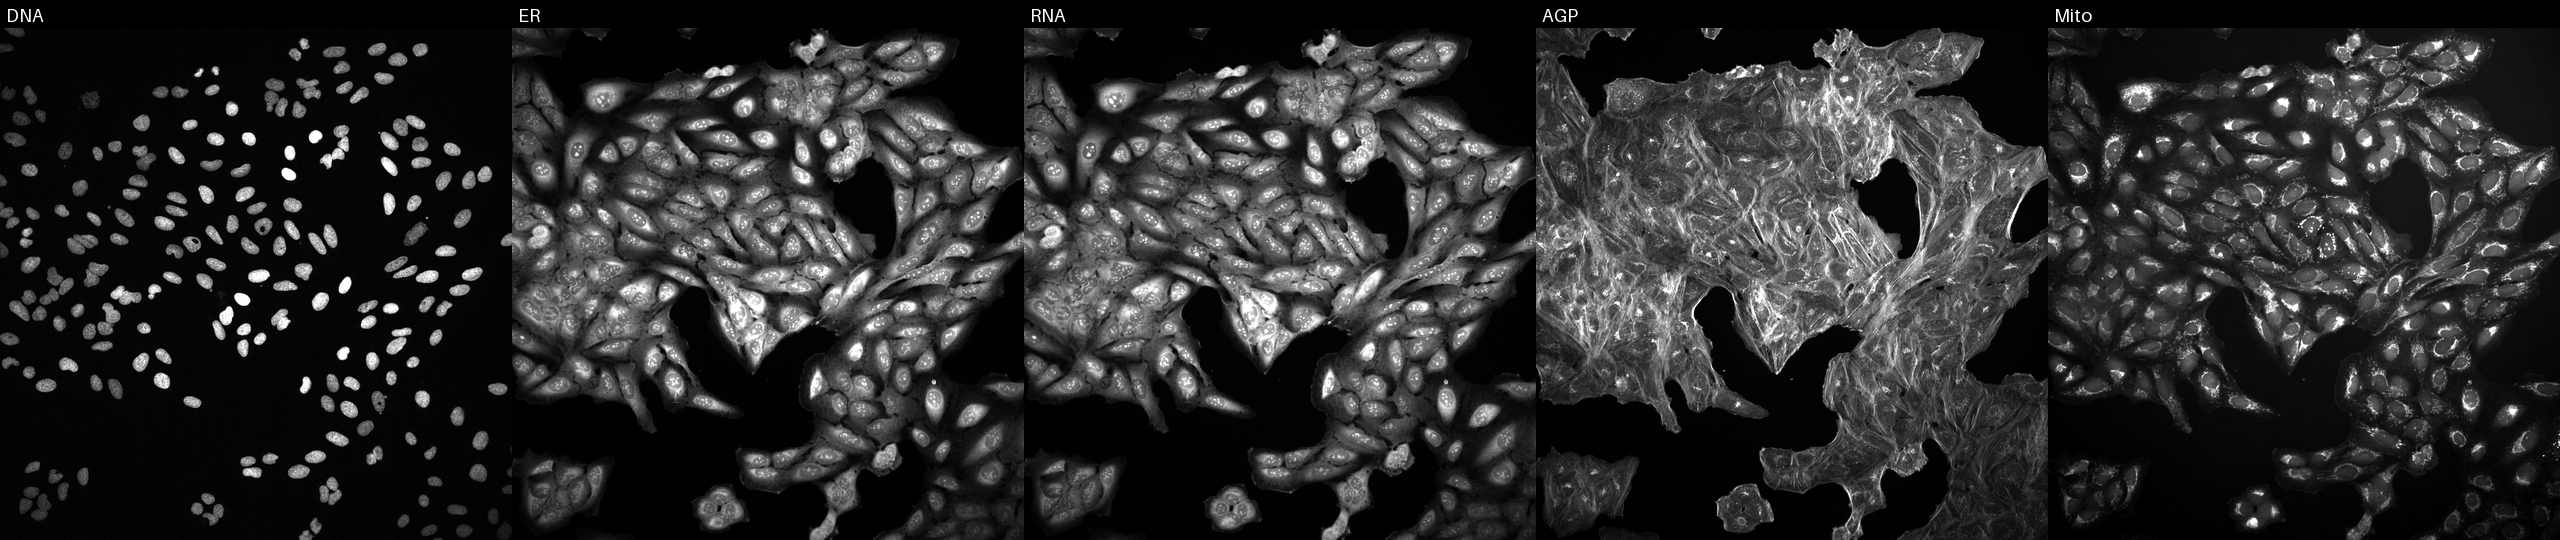
Five-channel Cell Painting image of U2OS cells treated with a small-molecule compound (InChIKey ZYGHJZDHTFUPRJ-UHFFFAOYSA-N). From left to right: DNA, ER, RNA, AGP, and Mito. Source 2, plate 1053597936, well J18.